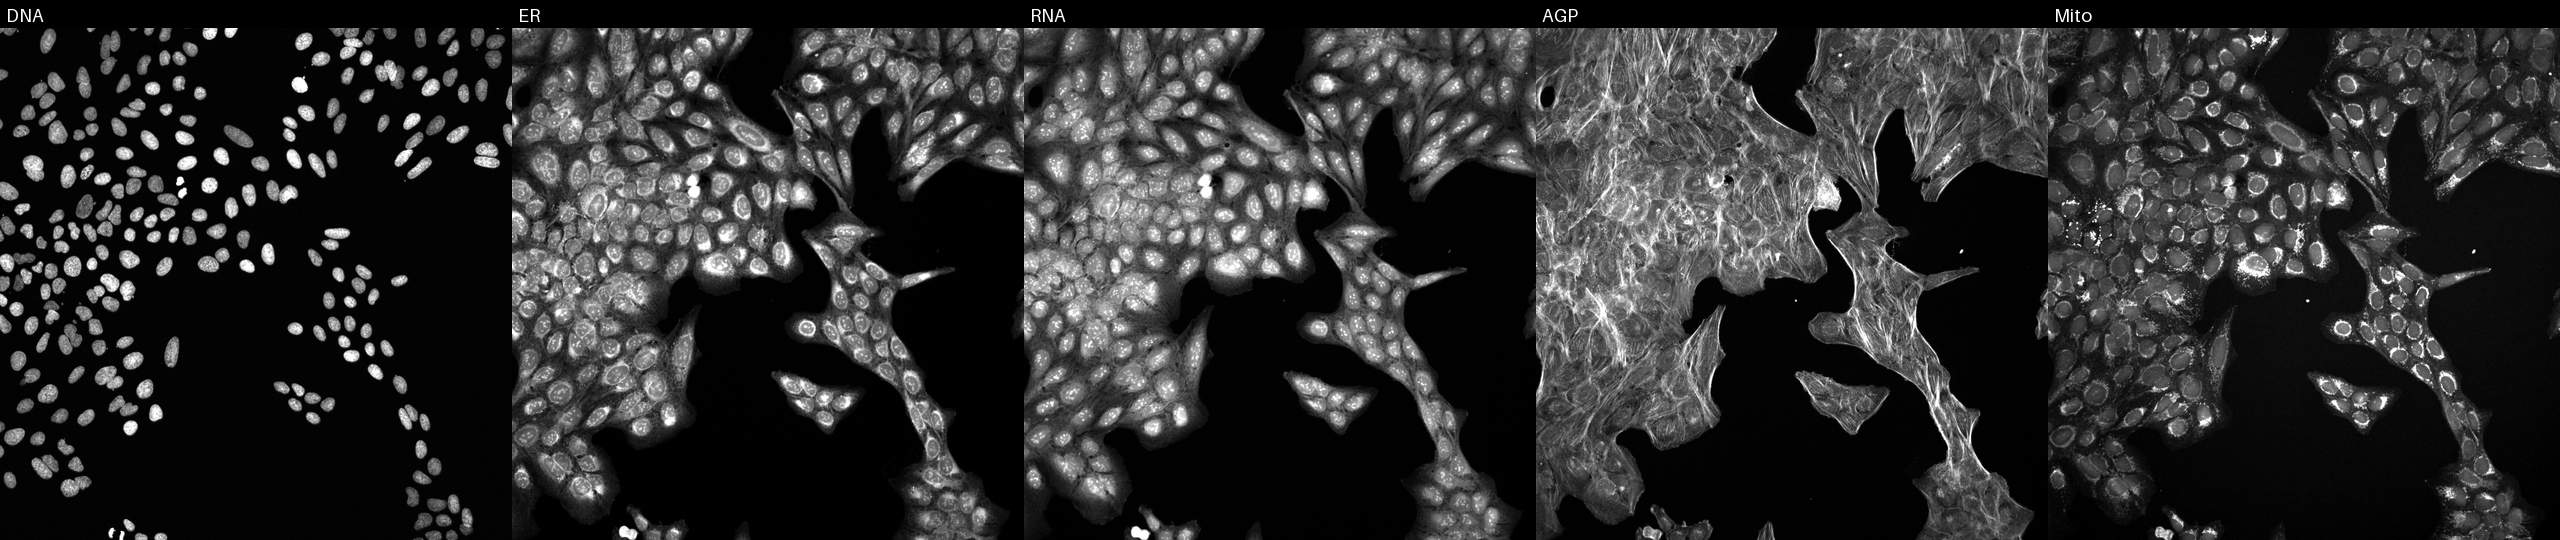
This image strip shows the five Cell Painting channels for a single field of U2OS cells treated with LY2109761 (positive-control compound) (JUMP id JCP2022_035095). Panels show, left to right, Hoechst 33342, concanavalin A, SYTO 14, phalloidin and WGA, MitoTracker.